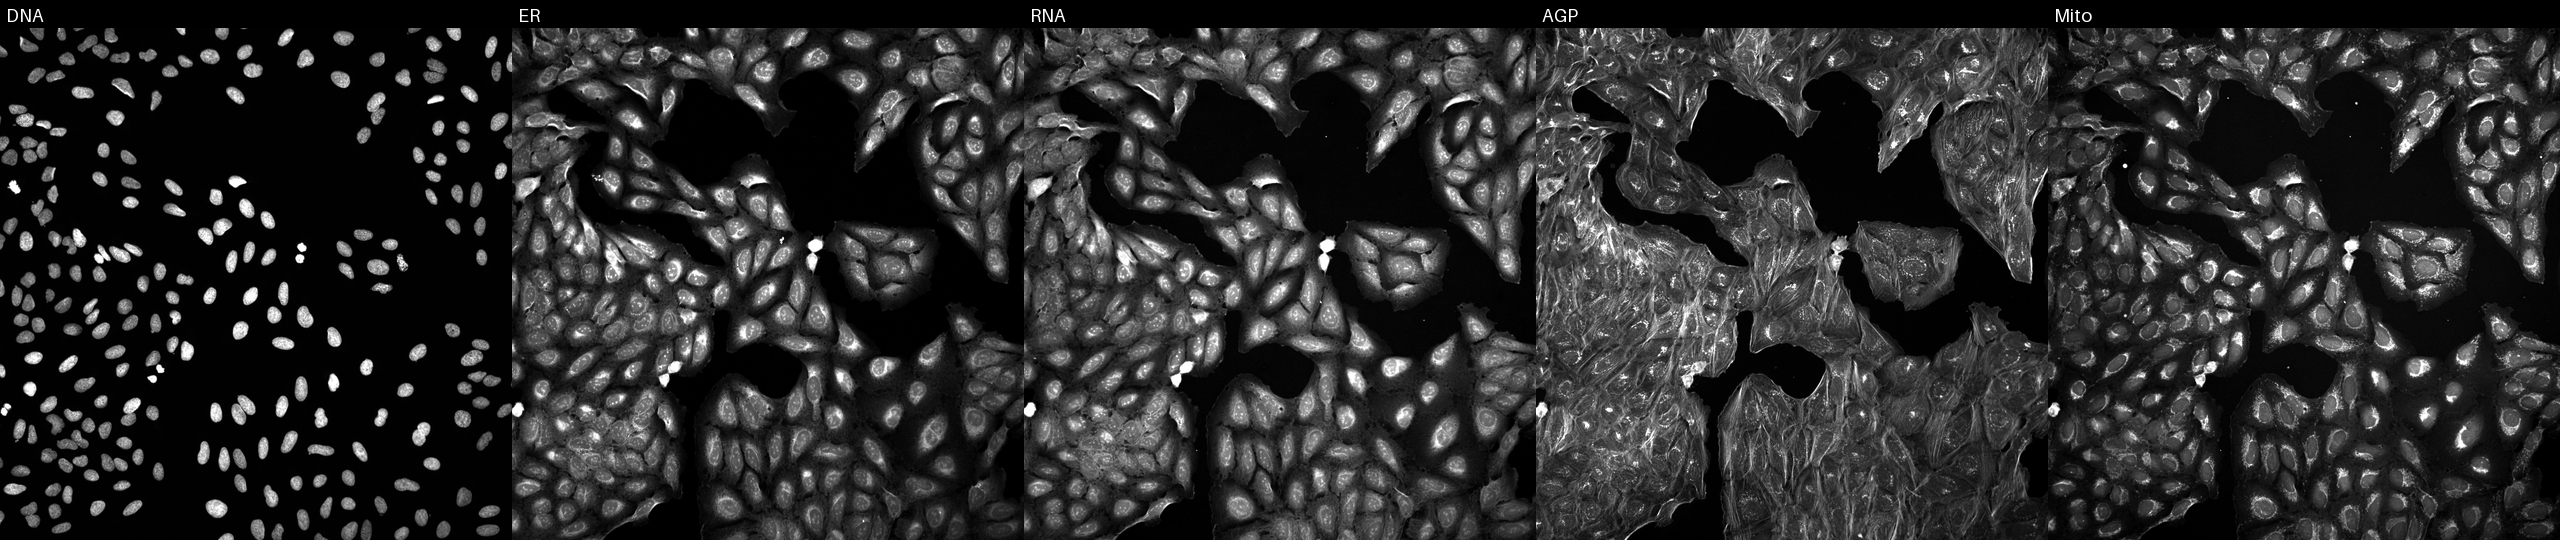
High-content fluorescence microscopy (Cell Painting). Cell line: U2OS. Perturbation: treated with a small-molecule compound (InChIKey MXJWRABVEGLYDG-UHFFFAOYSA-N). Panels show, left to right, Hoechst 33342, concanavalin A, SYTO 14, phalloidin and WGA, MitoTracker.